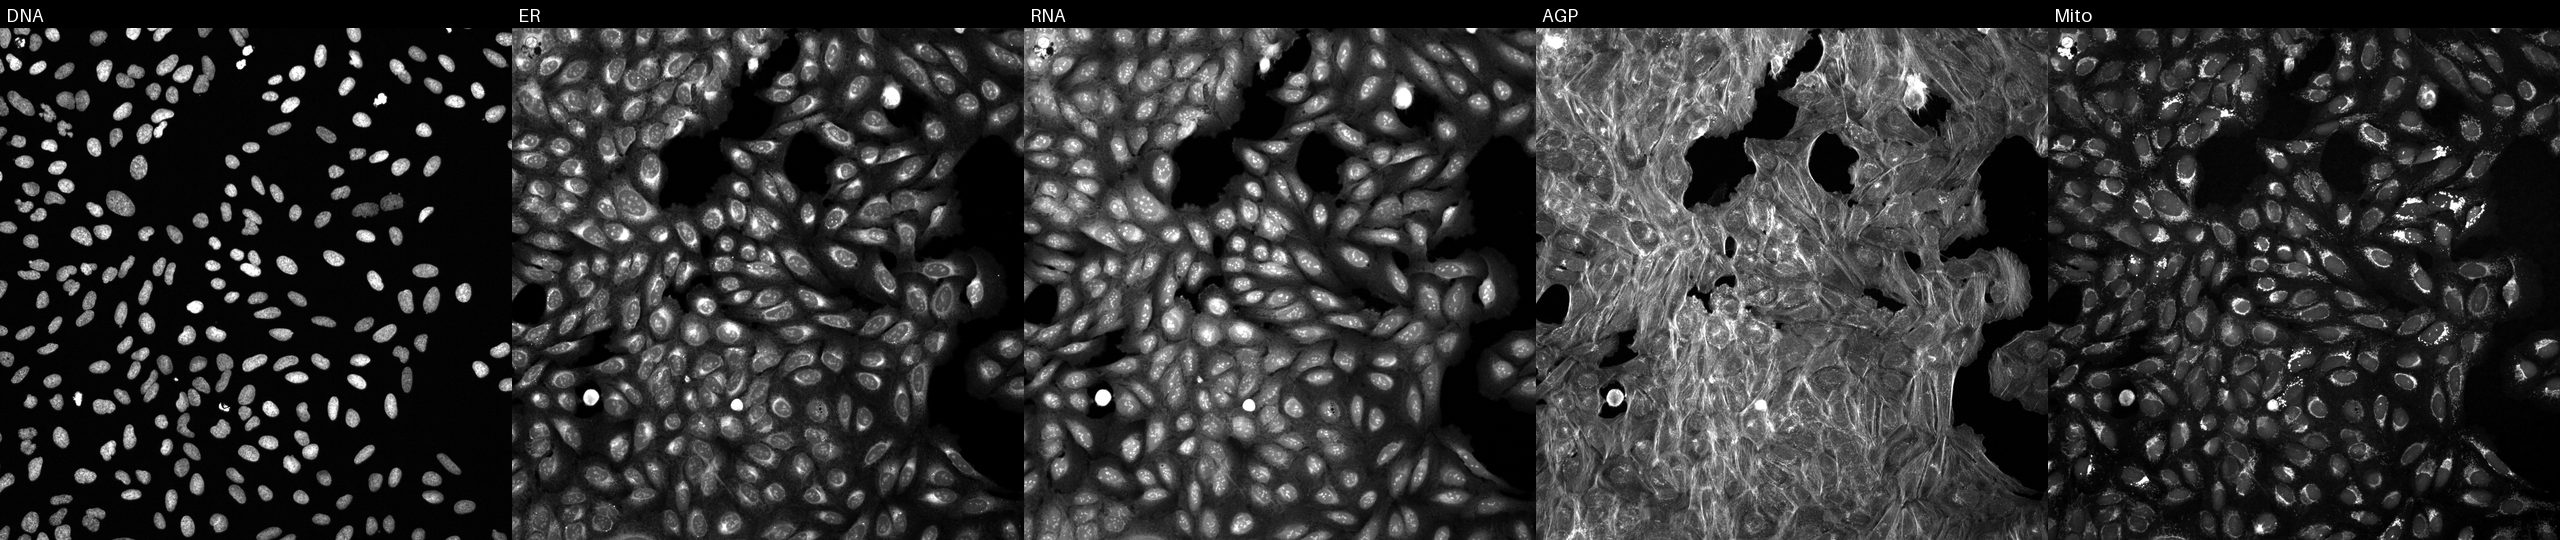
Channels (left→right): DNA, ER, RNA, AGP, and Mito. U2OS osteosarcoma cells exposed to DMSO alone as a negative control. Cell Painting assay, JUMP-CP dataset. Source 6, plate 110000293083, well C23.